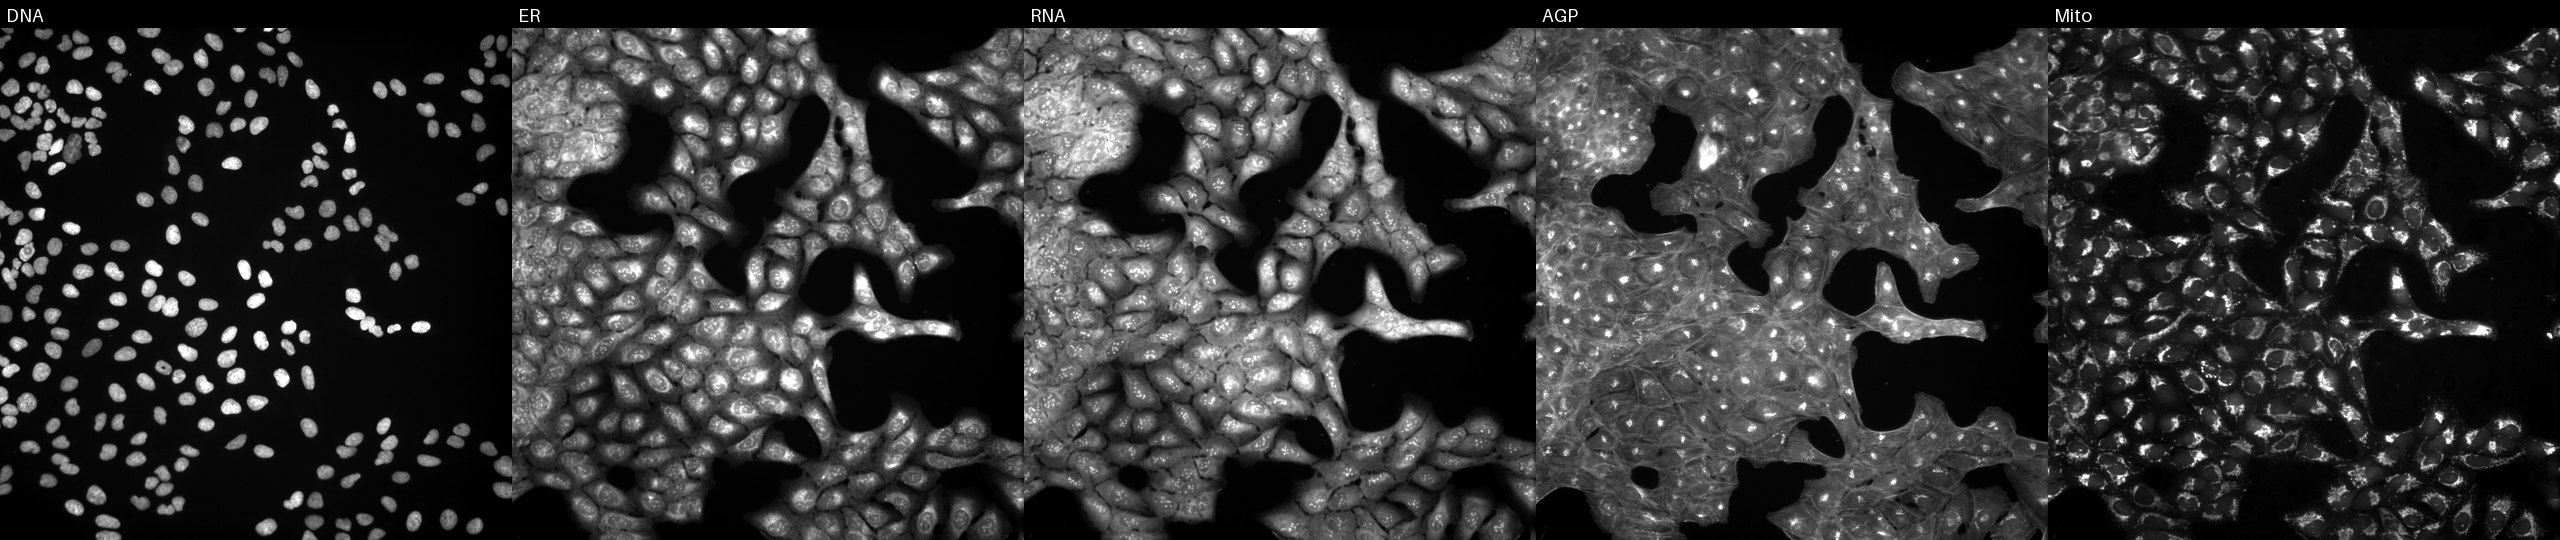
U2OS cells, Cell Painting assay, perturbed with a small-molecule compound (InChIKey WZMANQMGHXGGLB-UHFFFAOYSA-N) (JUMP id JCP2022_102193). The five panels, left to right, show Hoechst 33342, concanavalin A, SYTO 14, phalloidin and WGA, MitoTracker. Each panel is percentile-stretched 16-bit fluorescence.